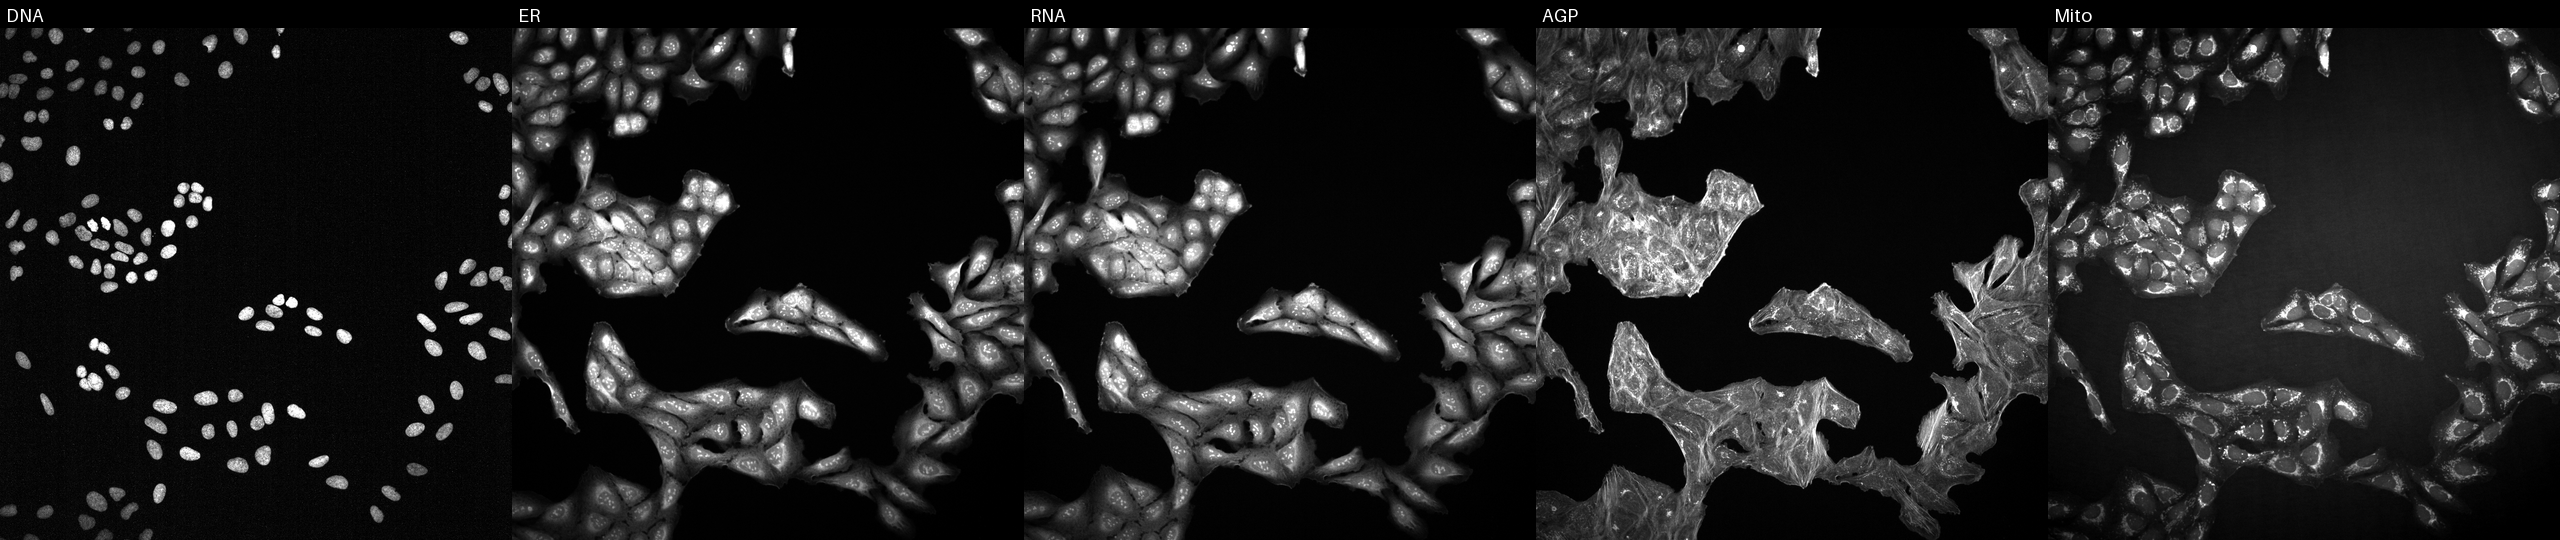
Panels show, left to right, DNA, ER, RNA, AGP, and Mito. U2OS osteosarcoma cells exposed to a small-molecule compound (InChIKey YGSDEFSMJLZEOE-UHFFFAOYSA-N) (JUMP id JCP2022_108326). Cell Painting assay, JUMP-CP dataset.